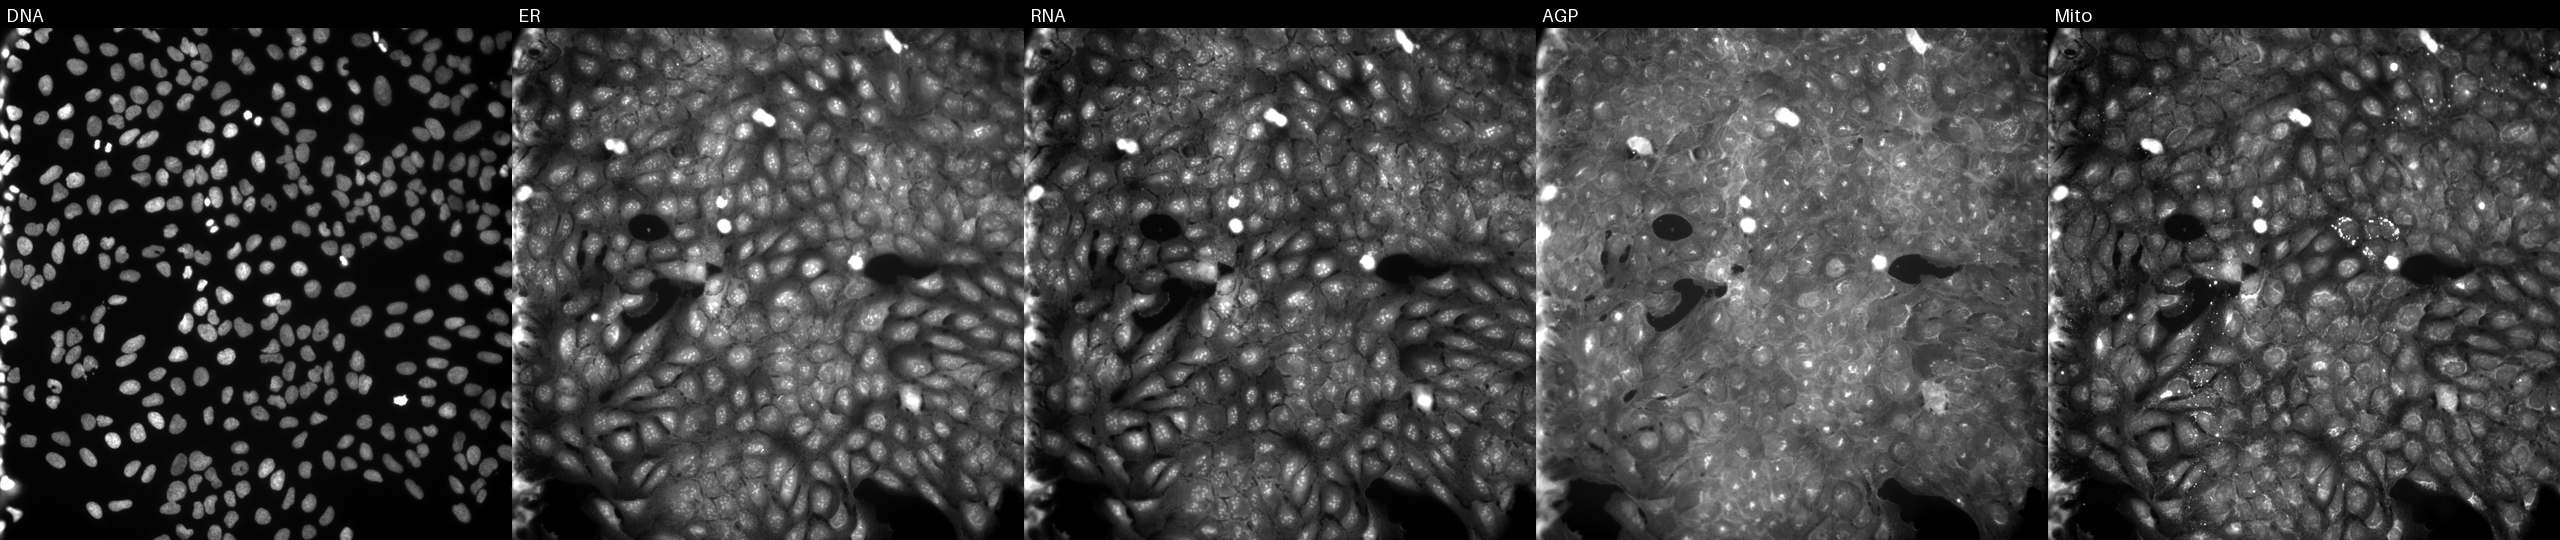
This image strip shows the five Cell Painting channels for a single field of U2OS cells perturbed with a small-molecule compound (JUMP id JCP2022_090716). Channels (left→right): Hoechst 33342, concanavalin A, SYTO 14, phalloidin and WGA, MitoTracker.